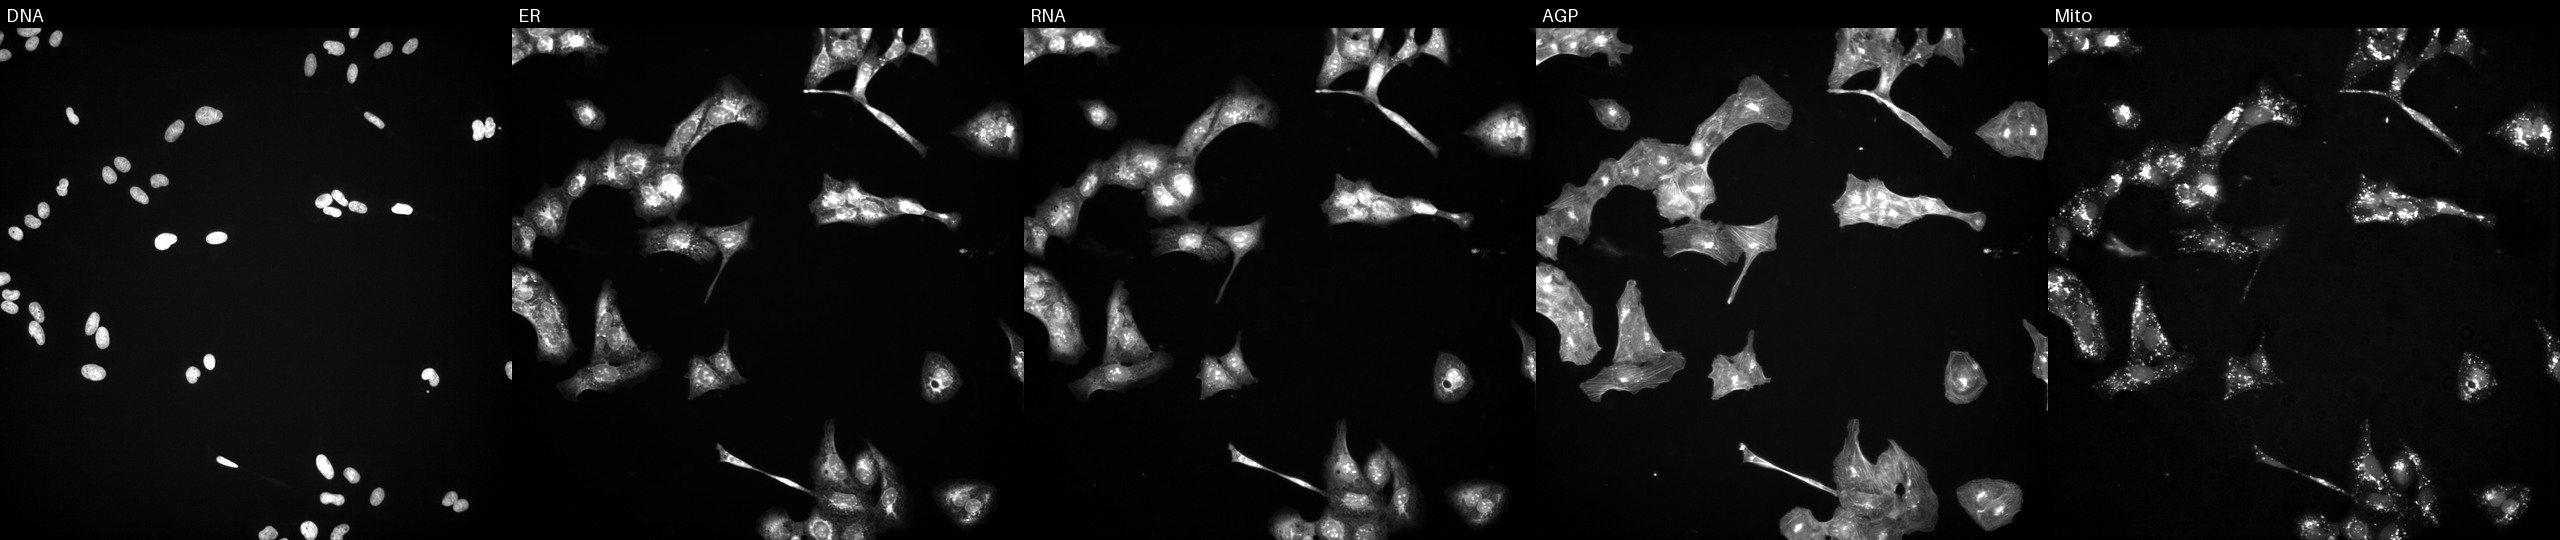
Panels show, left to right, DNA (nuclei); ER (endoplasmic reticulum); RNA (nucleoli and cytoplasmic RNA); AGP (actin cytoskeleton, Golgi, and plasma membrane); Mito (mitochondria). U2OS osteosarcoma cells exposed to a small-molecule compound (InChIKey QNRODODTMXCRKU-UHFFFAOYSA-N). Cell Painting assay, JUMP-CP dataset. Source 3, plate JCPQC051, well O13.